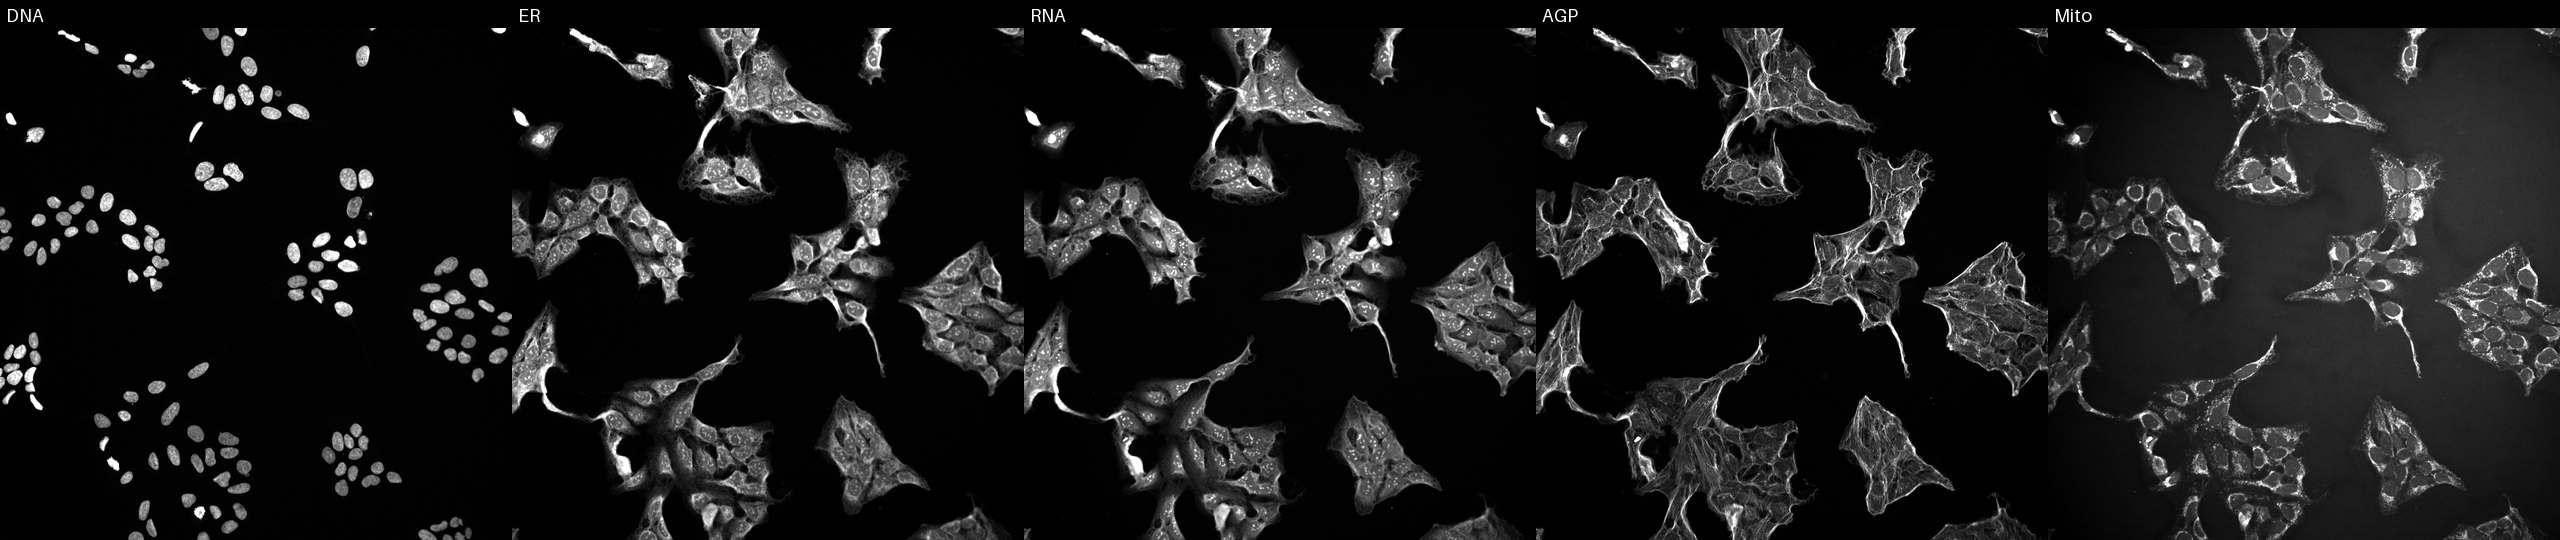
This image strip shows the five Cell Painting channels for a single field of U2OS cells exposed to the positive-control compound LY2109761 (JUMP id JCP2022_035095). Channels (left→right): DNA, ER, RNA, AGP, and Mito.